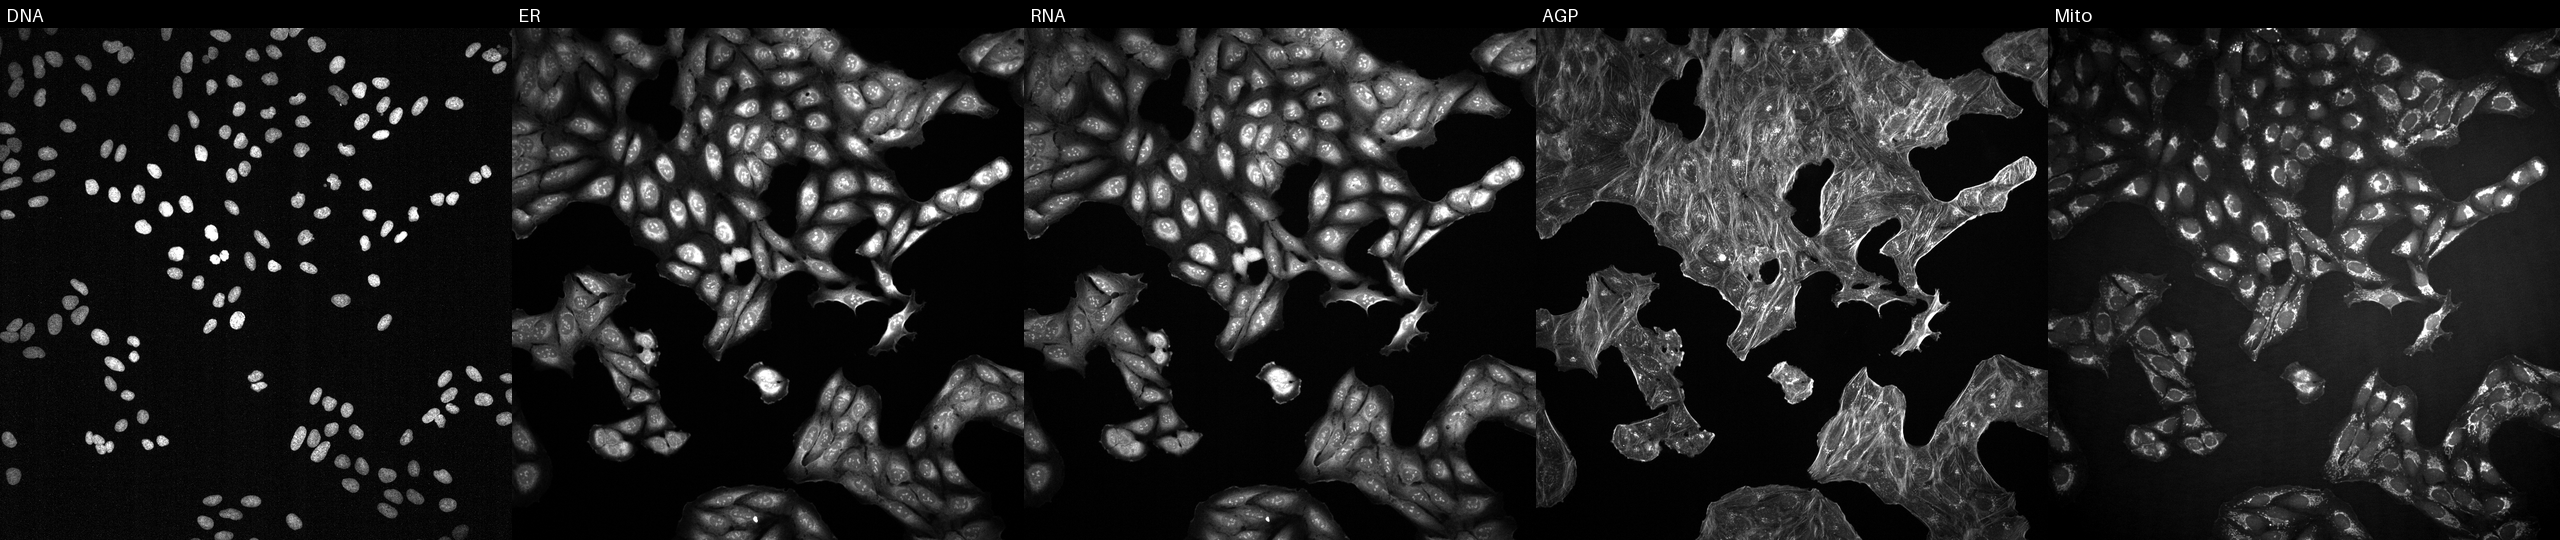
JUMP Cell Painting — TARGET2 plate. U2OS cells treated with a small-molecule compound (InChIKey DXZRBHUCOHBAHP-UHFFFAOYSA-N). From left to right: DNA, ER, RNA, AGP, and Mito.